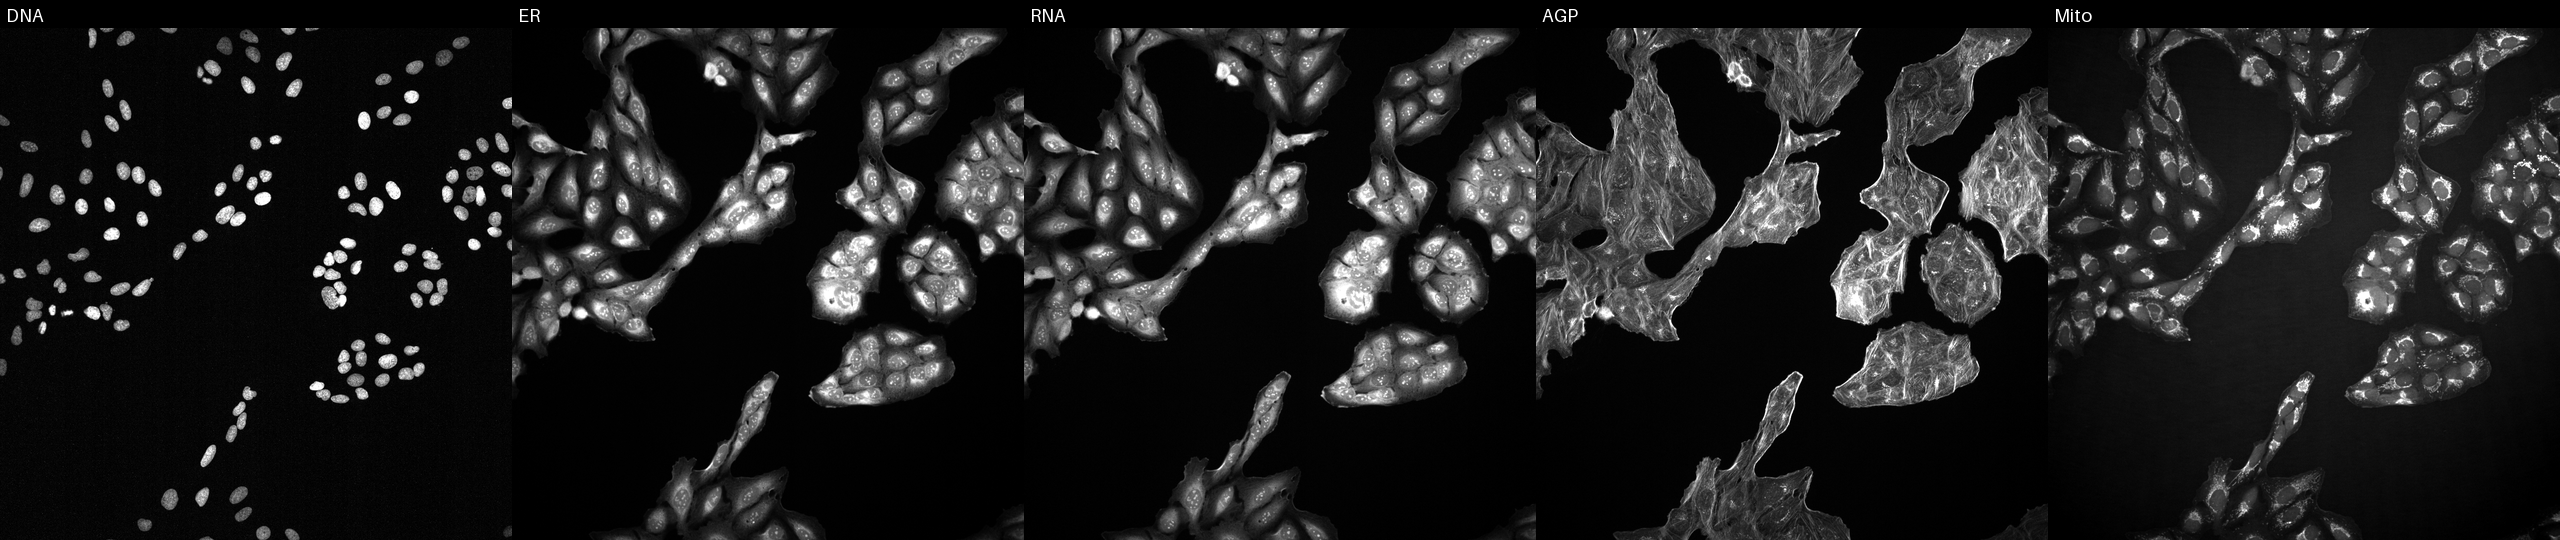
U2OS cells, Cell Painting assay, treated with a small-molecule compound (InChIKey ZESFDAKNYJQYKO-UHFFFAOYSA-N) [SMILES: N#Cc1ccc(-c2ccc(S(=O)(=O)N=c3cccc(N)[nH]3)cc2)cc1] (JUMP id JCP2022_112828). Channels (left→right): DNA (nuclei); ER (endoplasmic reticulum); RNA (nucleoli and cytoplasmic RNA); AGP (actin cytoskeleton, Golgi, and plasma membrane); Mito (mitochondria). Each panel is percentile-stretched 16-bit fluorescence.